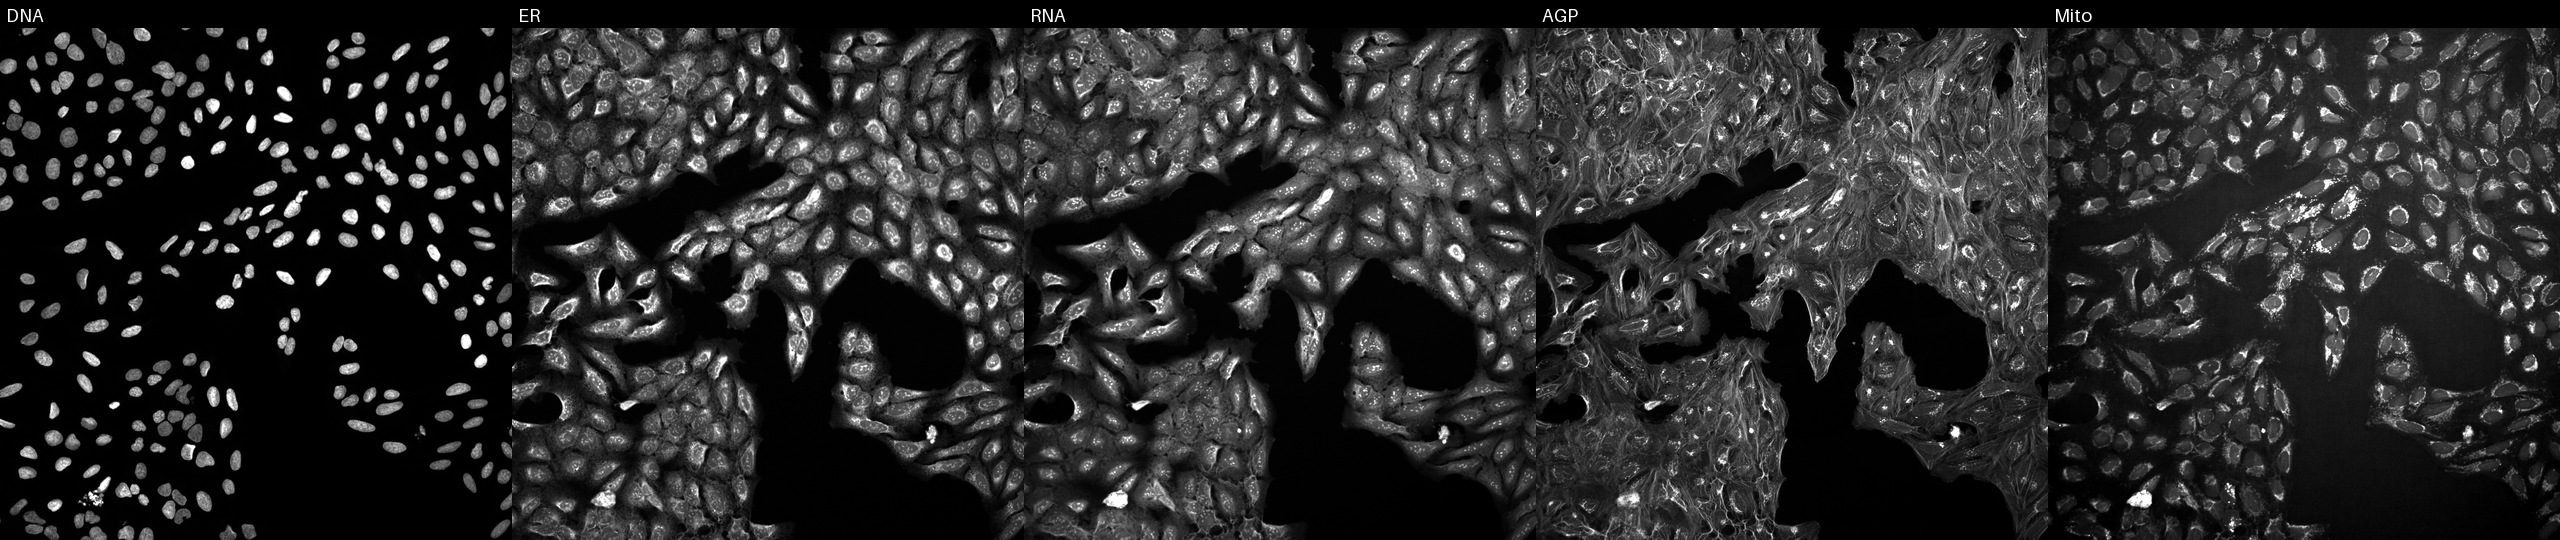
U2OS cells, Cell Painting assay, exposed to the positive-control compound quinidine. Channels (left→right): DNA (nuclei); ER (endoplasmic reticulum); RNA (nucleoli and cytoplasmic RNA); AGP (actin cytoskeleton, Golgi, and plasma membrane); Mito (mitochondria). Each panel is percentile-stretched 16-bit fluorescence.